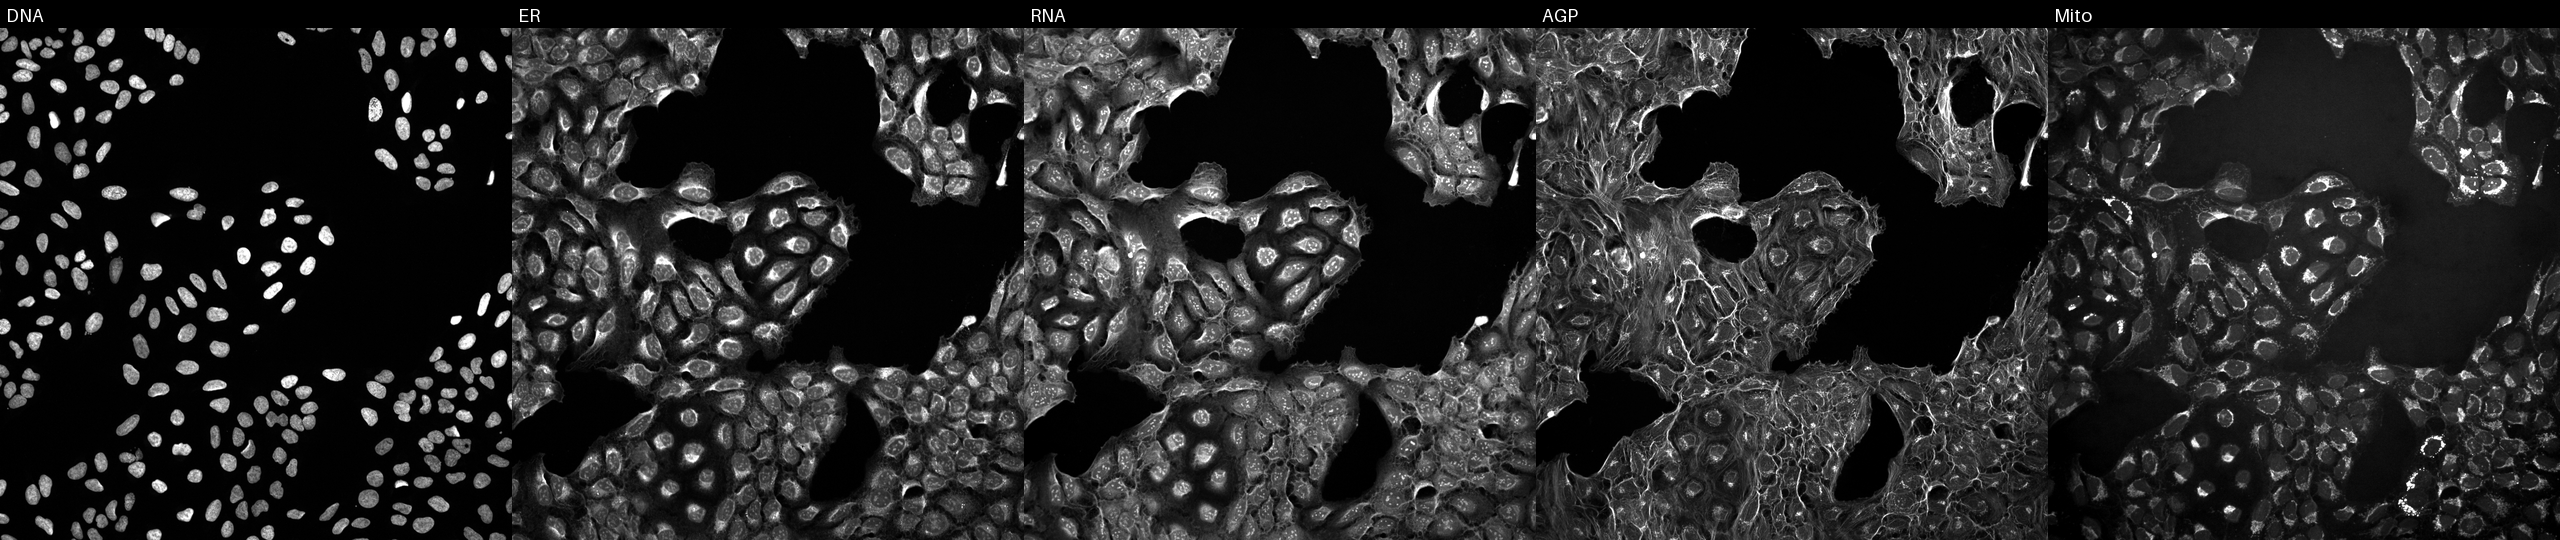
High-content fluorescence microscopy (Cell Painting). Cell line: U2OS. Perturbation: untreated (empty-well control) (JUMP id JCP2022_999999). From left to right: DNA, ER, RNA, AGP, and Mito. Source 10, plate Dest210531-152324, well O03.